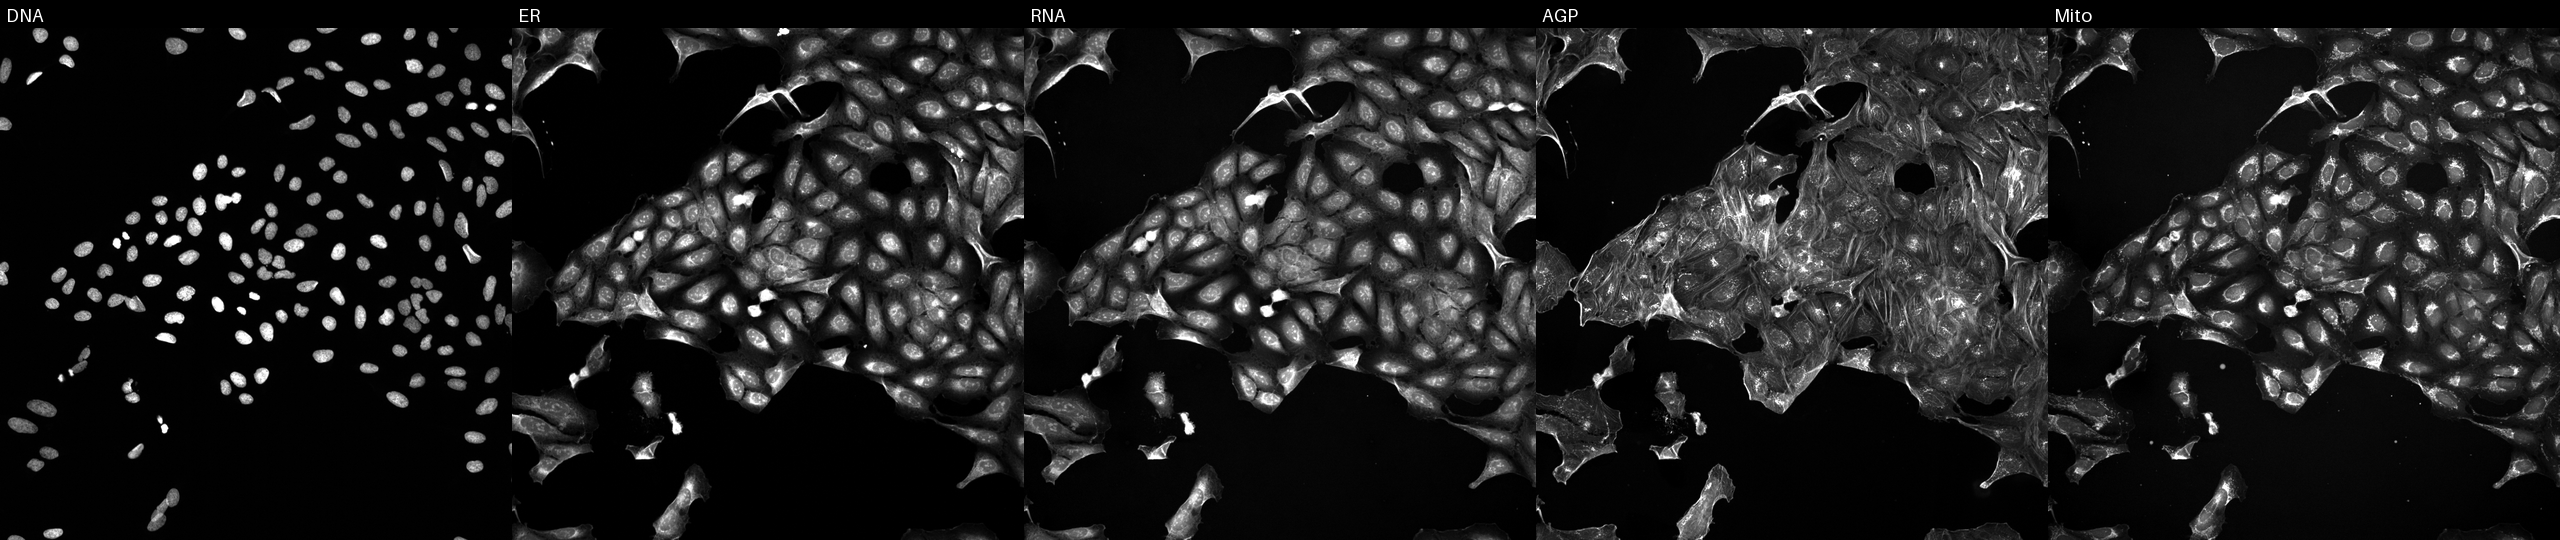
JUMP Cell Painting — TARGET2 plate. U2OS cells exposed to a small-molecule compound (InChIKey YGSDEFSMJLZEOE-UHFFFAOYSA-N). Channels (left→right): DNA (nuclei); ER (endoplasmic reticulum); RNA (nucleoli and cytoplasmic RNA); AGP (actin cytoskeleton, Golgi, and plasma membrane); Mito (mitochondria).